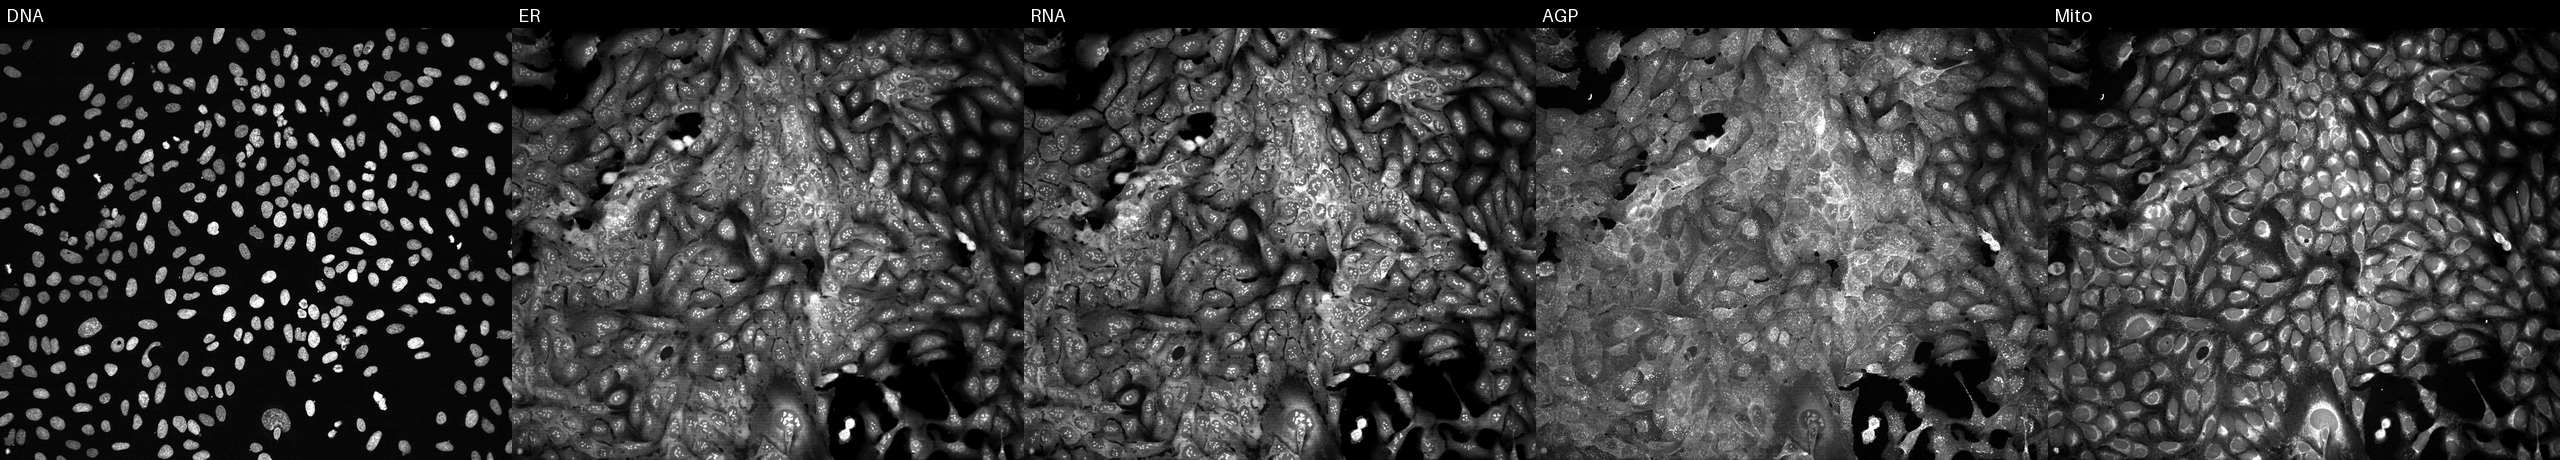
JUMP Cell Painting — CRISPR plate. U2OS cells following CRISPR knockout of GUSB. The five panels, left to right, show Hoechst 33342, concanavalin A, SYTO 14, phalloidin and WGA, MitoTracker. Source 13, plate CP-CC9-R5-01, well H05.